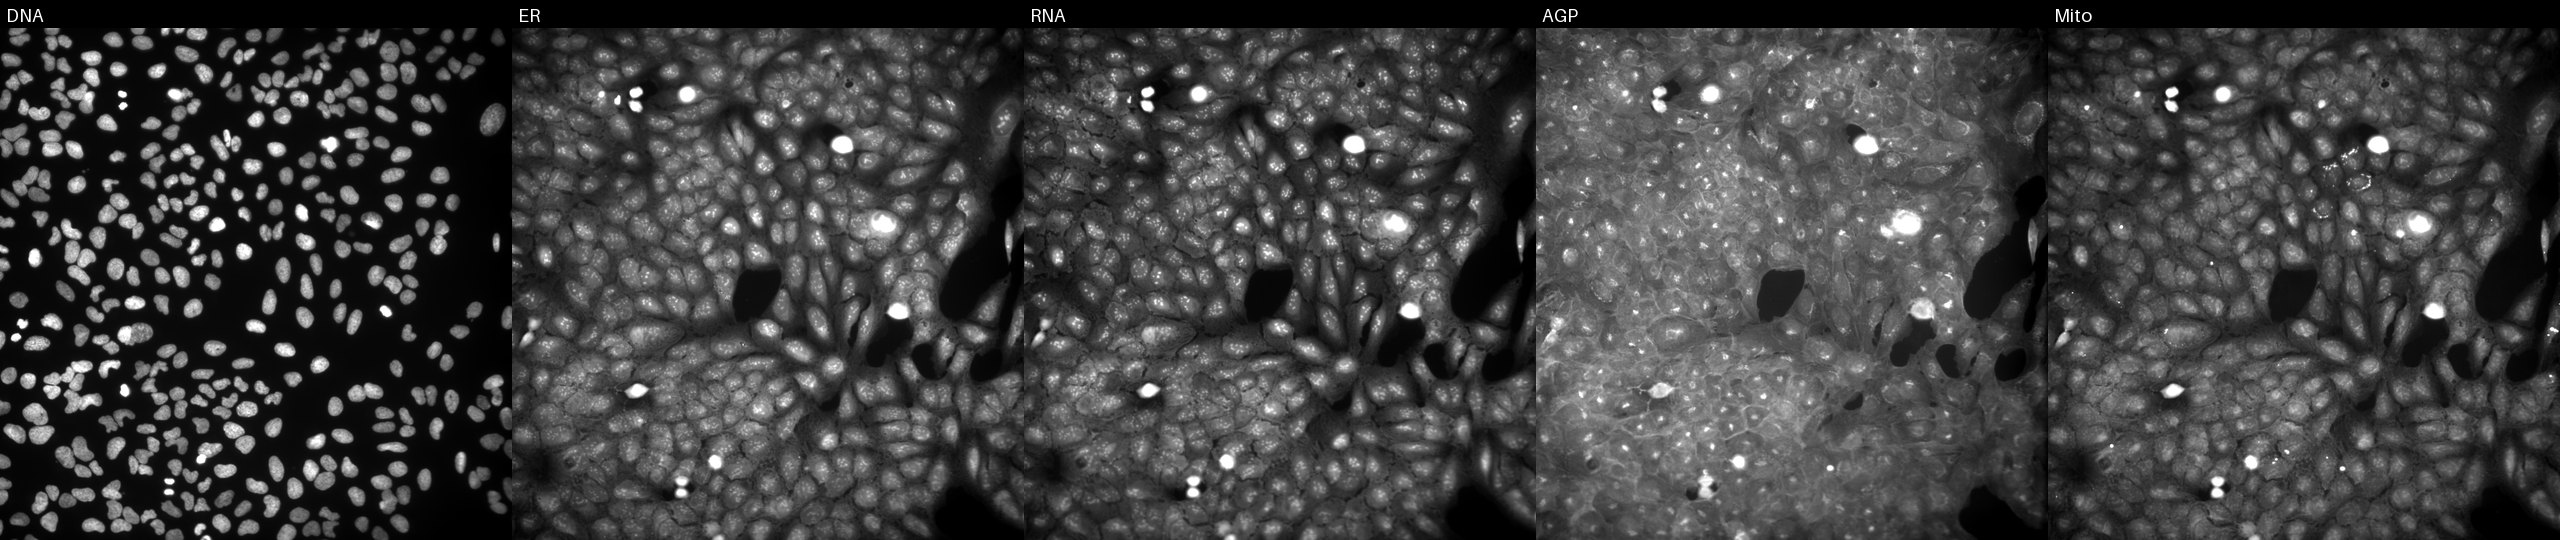
U2OS cells, Cell Painting assay, treated with a small-molecule compound (InChIKey SZGVOSLMLBHQDE-UHFFFAOYSA-N) [SMILES: COCc1cc(C)nc2sc(C(=O)OC)c(N)c12]. The five panels, left to right, show DNA (nuclei); ER (endoplasmic reticulum); RNA (nucleoli and cytoplasmic RNA); AGP (actin cytoskeleton, Golgi, and plasma membrane); Mito (mitochondria). Each panel is percentile-stretched 16-bit fluorescence. Source 9, plate GR00003382, well T34.